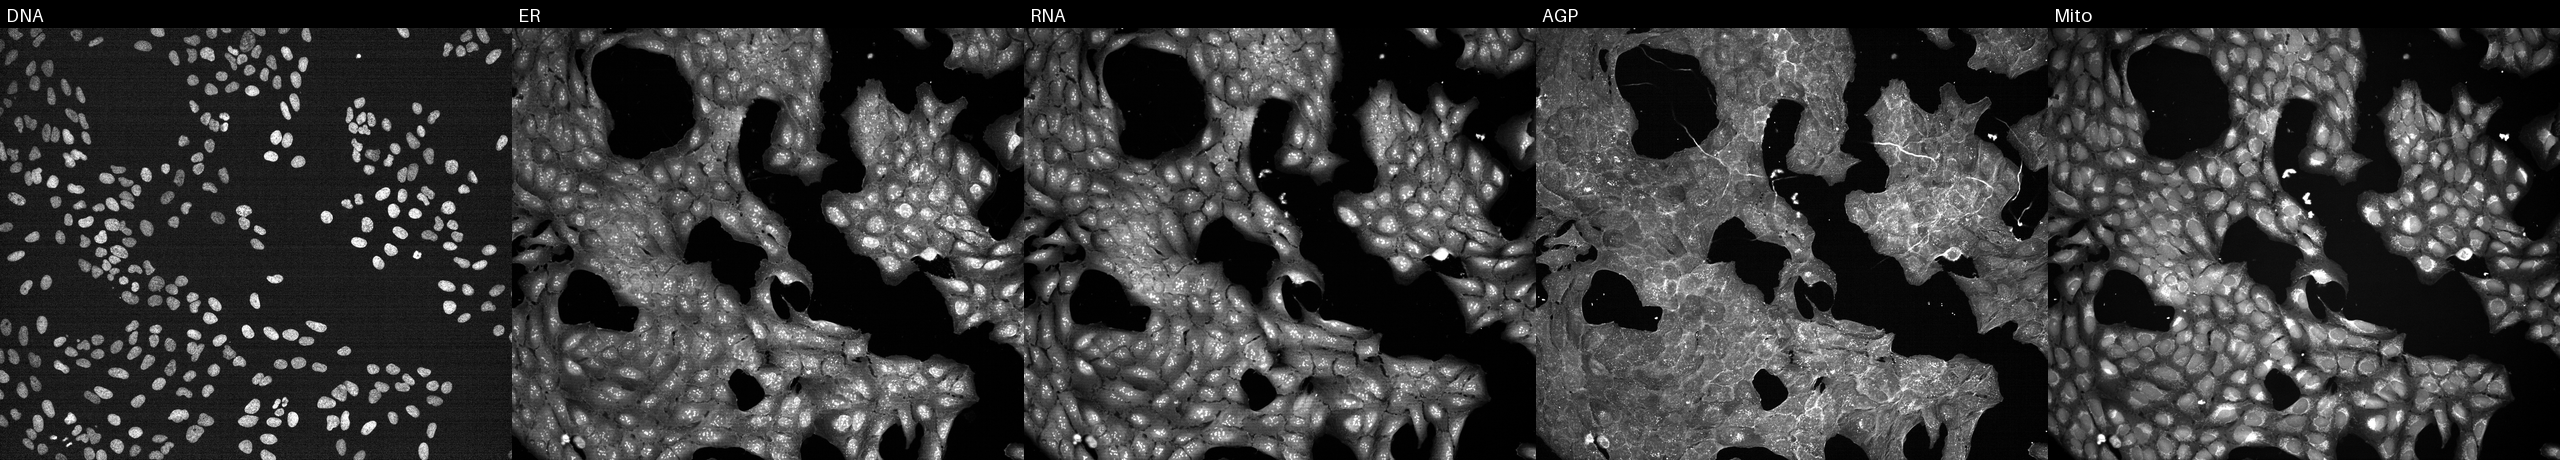
This image strip shows the five Cell Painting channels for a single field of U2OS cells perturbed with a small-molecule compound (JUMP id JCP2022_071733). Panels show, left to right, DNA (nuclei); ER (endoplasmic reticulum); RNA (nucleoli and cytoplasmic RNA); AGP (actin cytoskeleton, Golgi, and plasma membrane); Mito (mitochondria). Source 7, plate CP1-SC1-25, well J11.